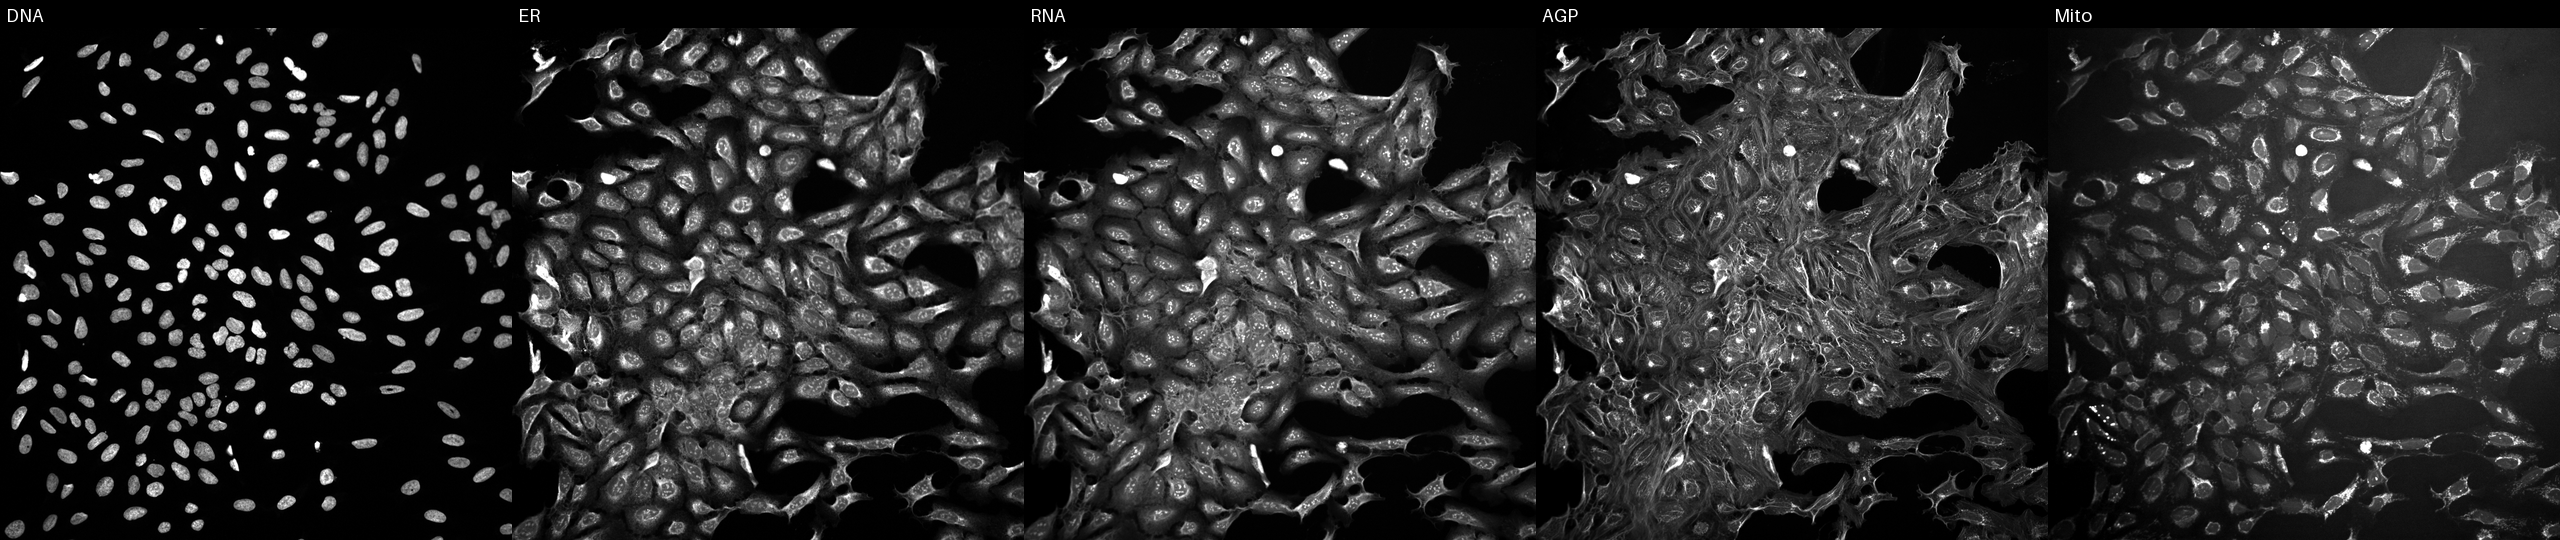
High-content fluorescence microscopy (Cell Painting). Cell line: U2OS. Perturbation: untreated (empty-well control). The five panels, left to right, show DNA, ER, RNA, AGP, and Mito. Source 10, plate Dest210531-152324, well B16.